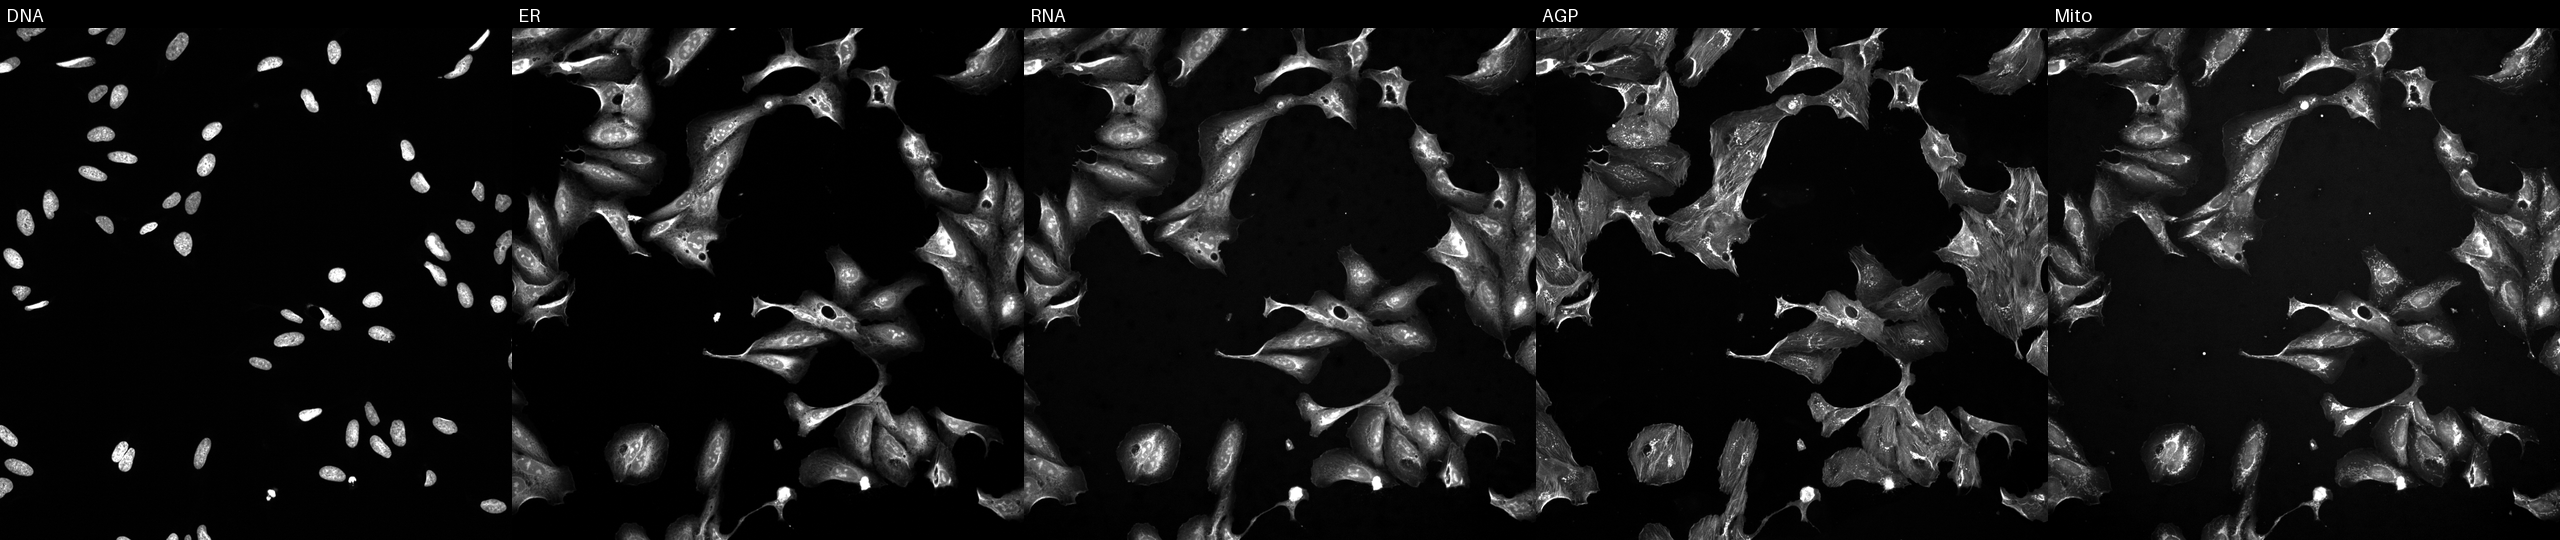
Five-channel Cell Painting image of U2OS cells perturbed with a small-molecule compound (InChIKey MNYJJHBAEYKXEG-UHFFFAOYSA-N). From left to right: Hoechst 33342, concanavalin A, SYTO 14, phalloidin and WGA, MitoTracker.